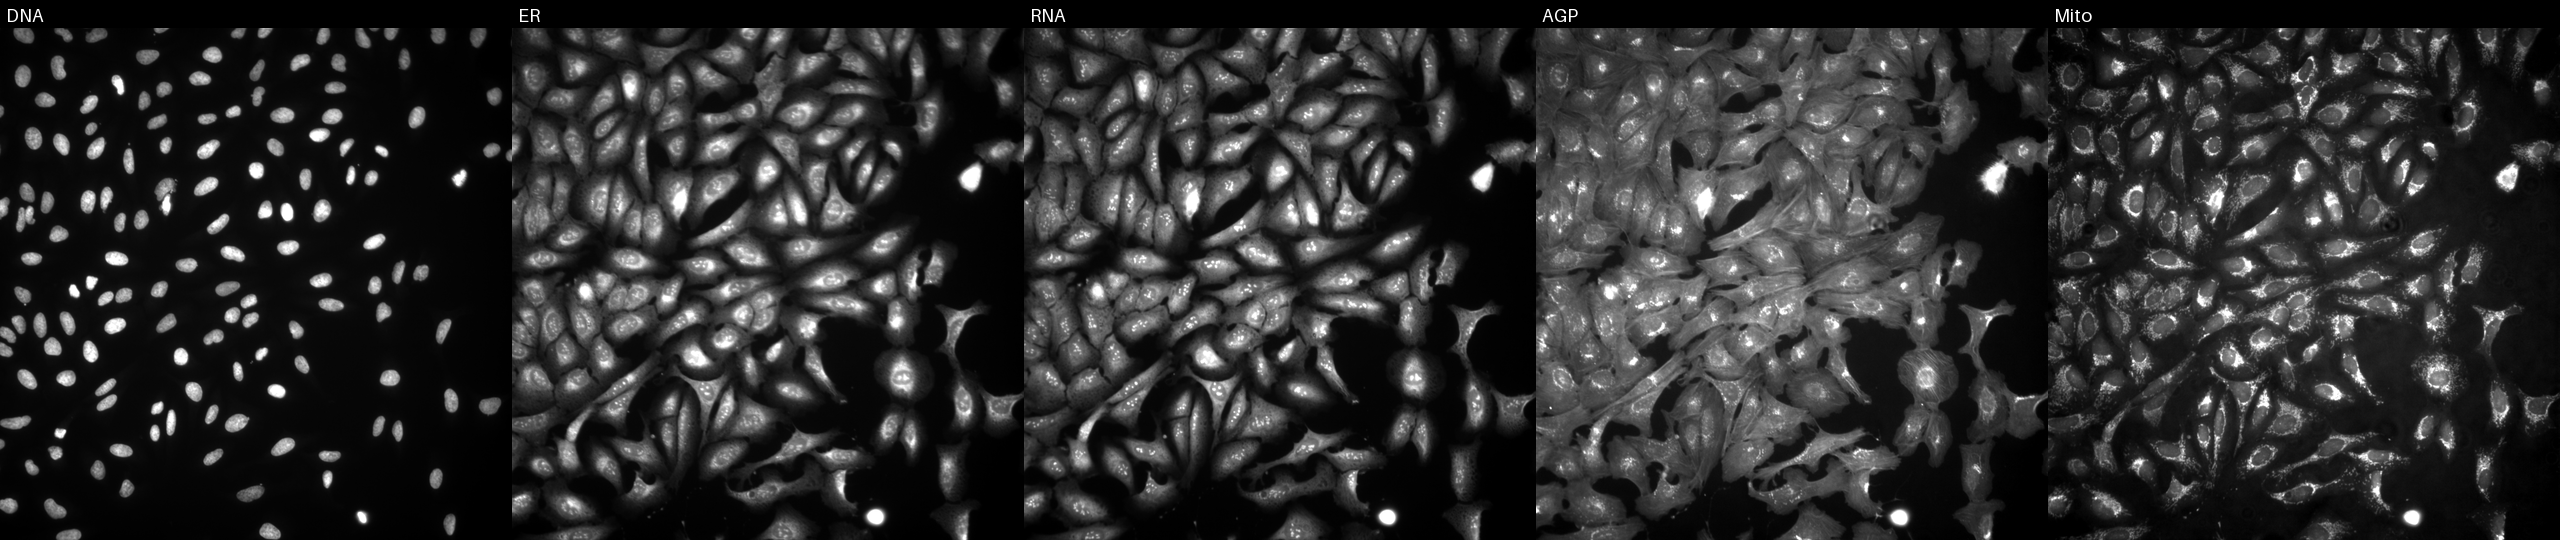
High-content fluorescence microscopy (Cell Painting). Cell line: U2OS. Perturbation: overexpressing SYTL2 via ORF transduction (JUMP id JCP2022_907869). Channels (left→right): DNA (nuclei); ER (endoplasmic reticulum); RNA (nucleoli and cytoplasmic RNA); AGP (actin cytoskeleton, Golgi, and plasma membrane); Mito (mitochondria). Source 4, plate BR00123509, well E17.